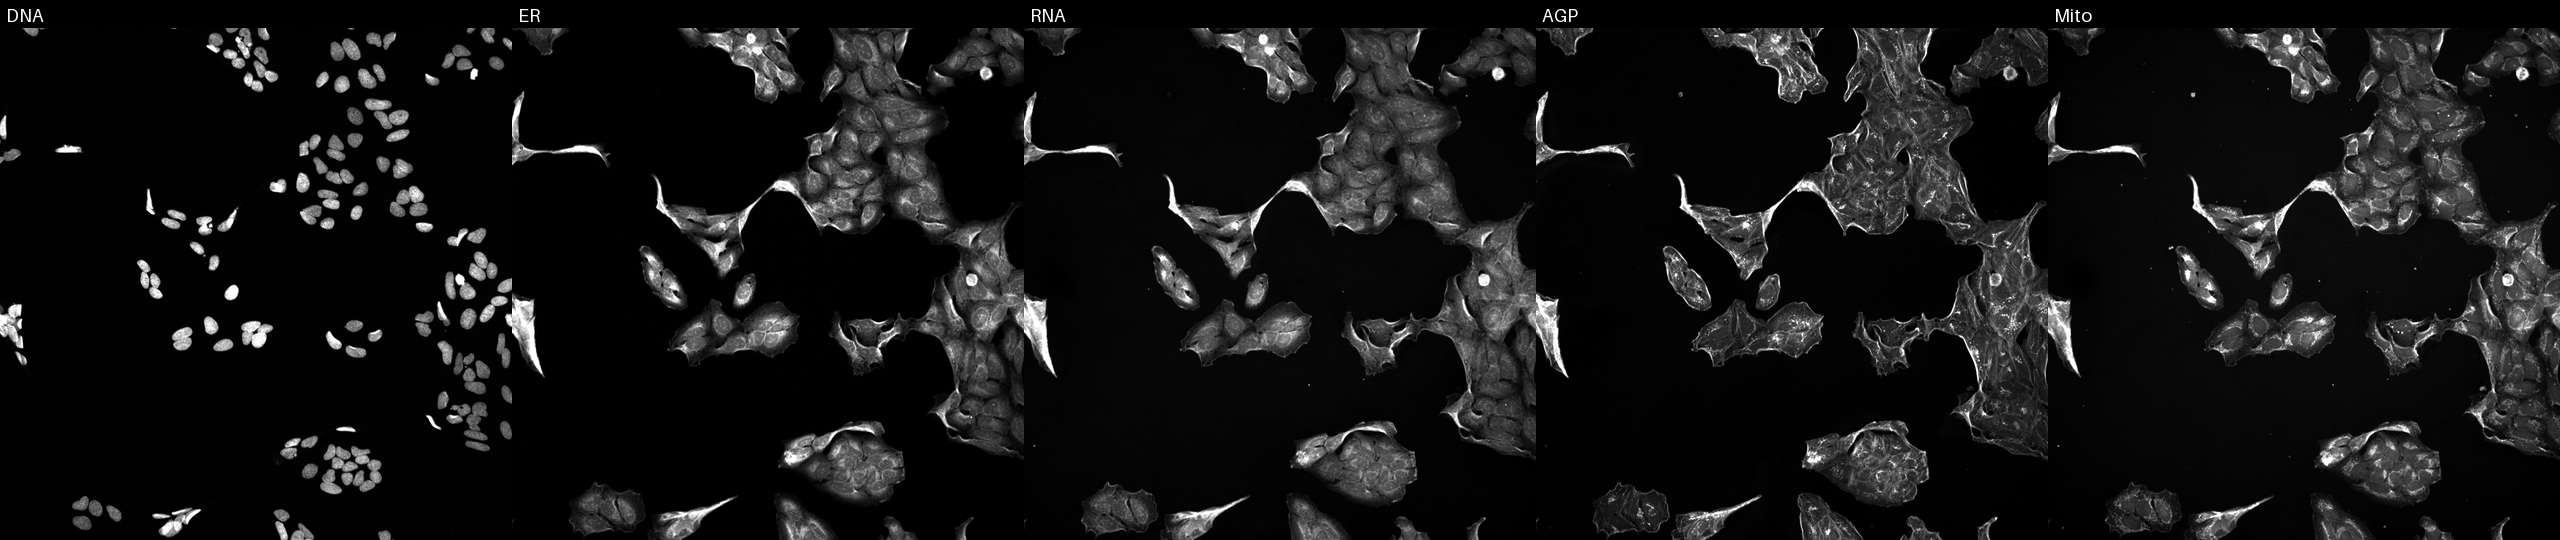
JUMP Cell Painting — TARGET2 plate. U2OS cells treated with a small-molecule compound (InChIKey NBTNHSGBRGTFJS-UHFFFAOYSA-N) [SMILES: COc1ccc(N(C(=O)Oc2c(C)cccc2C)c2cc[nH]c(=Nc3ccc(N4CCN(C)CC4)cc3)n2)c(OC)c1] (JUMP id JCP2022_057971). The five panels, left to right, show DNA, ER, RNA, AGP, and Mito.